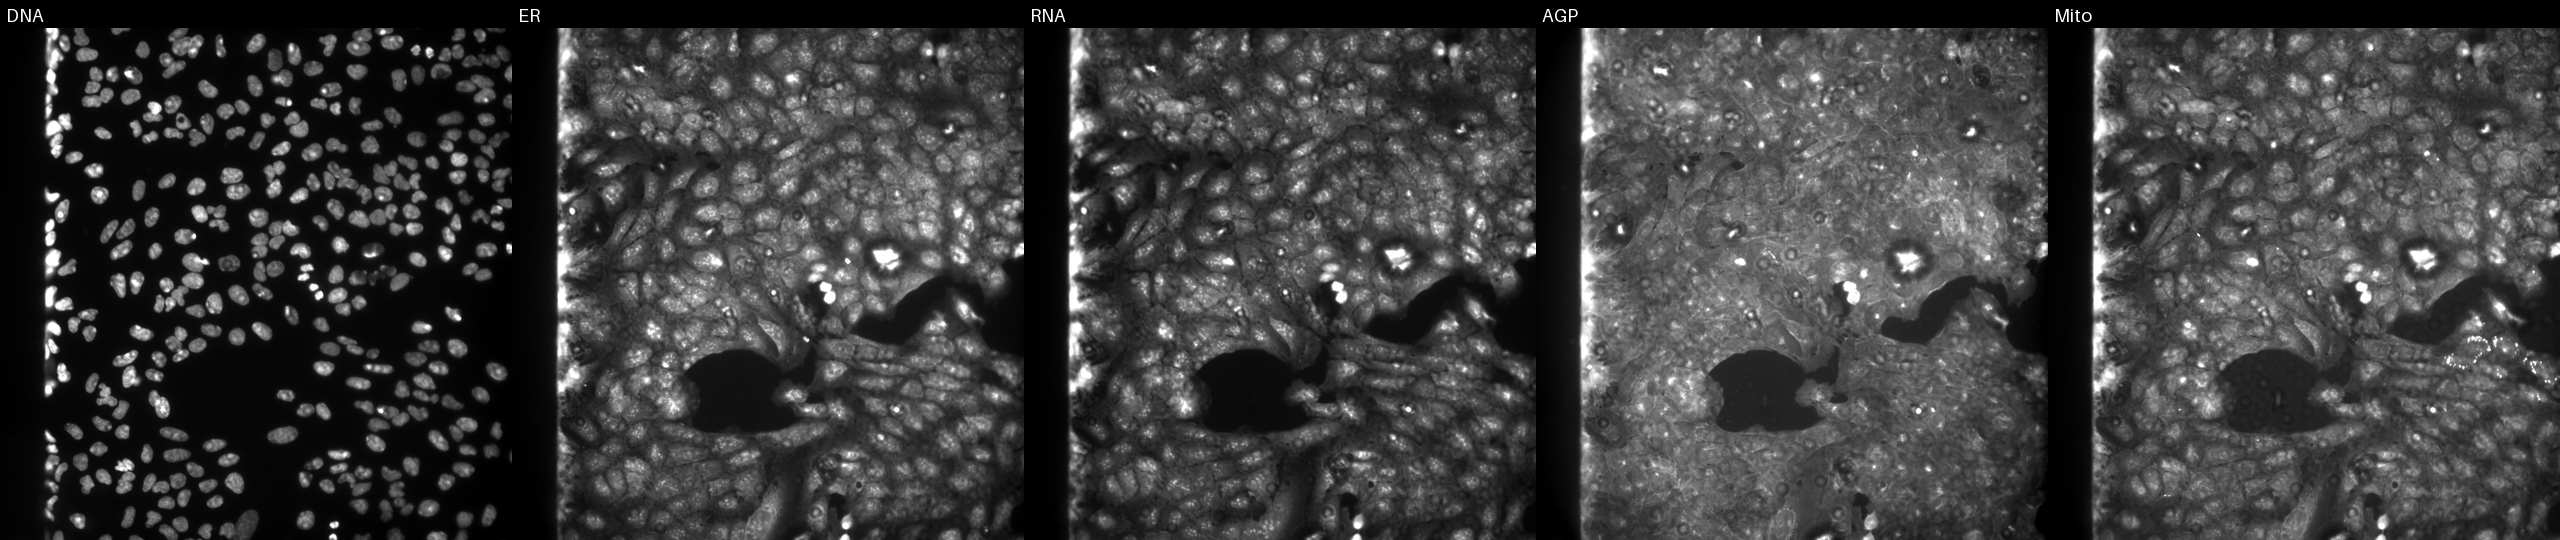
This image strip shows the five Cell Painting channels for a single field of U2OS cells treated with DMSO vehicle only (negative control). Panels show, left to right, DNA (nuclei); ER (endoplasmic reticulum); RNA (nucleoli and cytoplasmic RNA); AGP (actin cytoskeleton, Golgi, and plasma membrane); Mito (mitochondria).